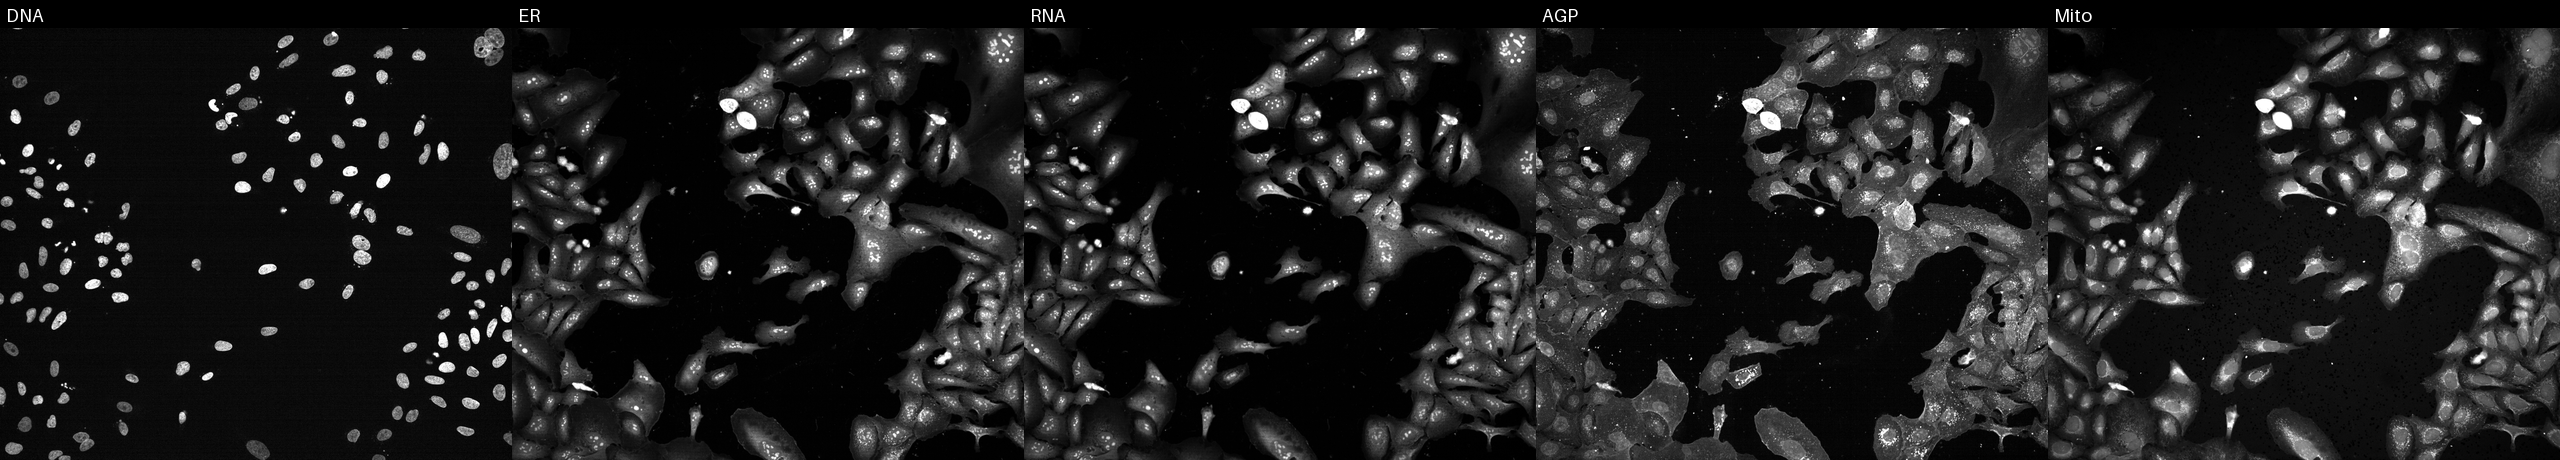
High-content fluorescence microscopy (Cell Painting). Cell line: U2OS. Perturbation: following CRISPR knockout of ALKBH1. Channels (left→right): Hoechst 33342, concanavalin A, SYTO 14, phalloidin and WGA, MitoTracker.